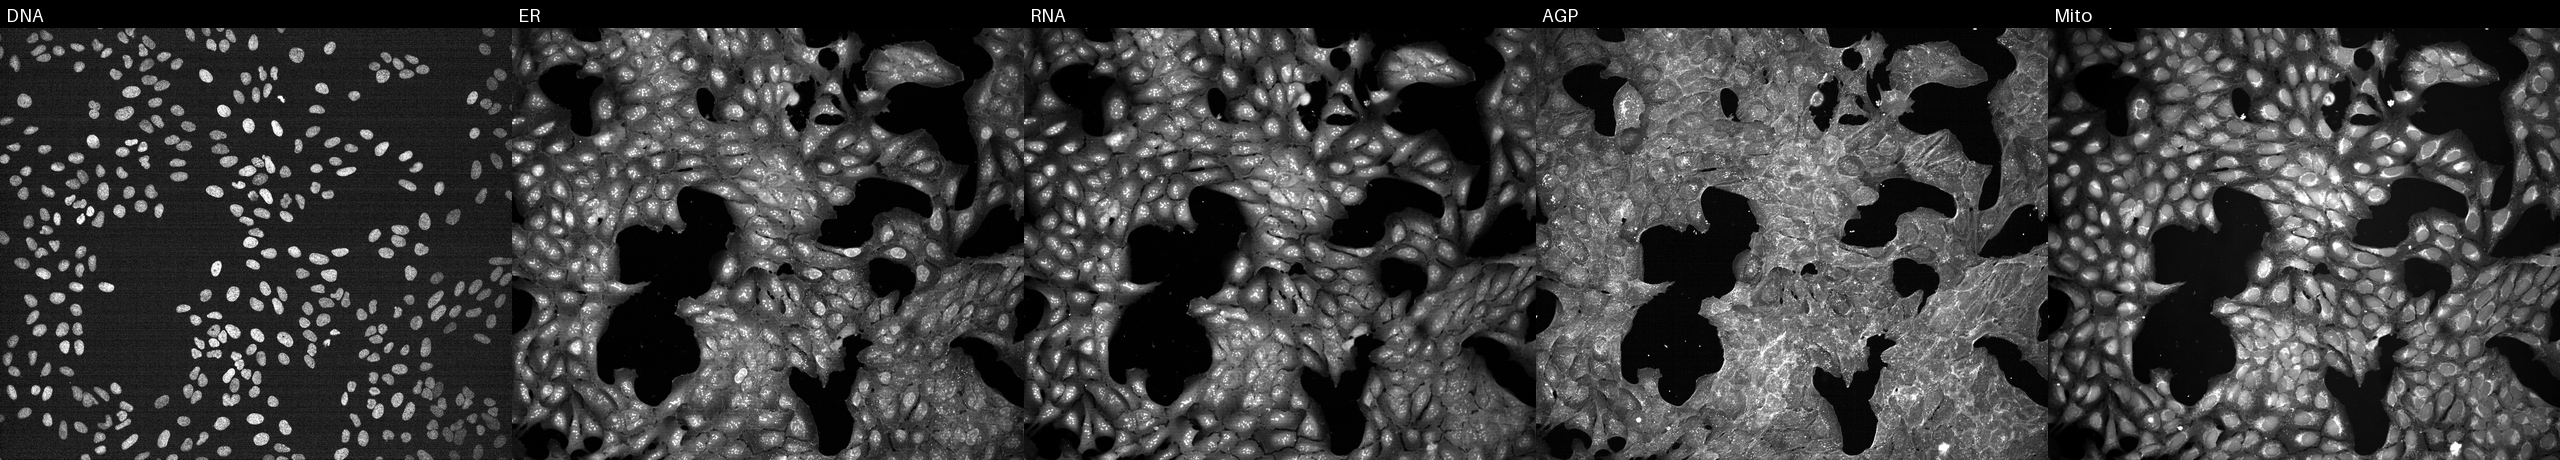
From left to right: DNA (nuclei); ER (endoplasmic reticulum); RNA (nucleoli and cytoplasmic RNA); AGP (actin cytoskeleton, Golgi, and plasma membrane); Mito (mitochondria). U2OS osteosarcoma cells exposed to a small-molecule compound. Cell Painting assay, JUMP-CP dataset.